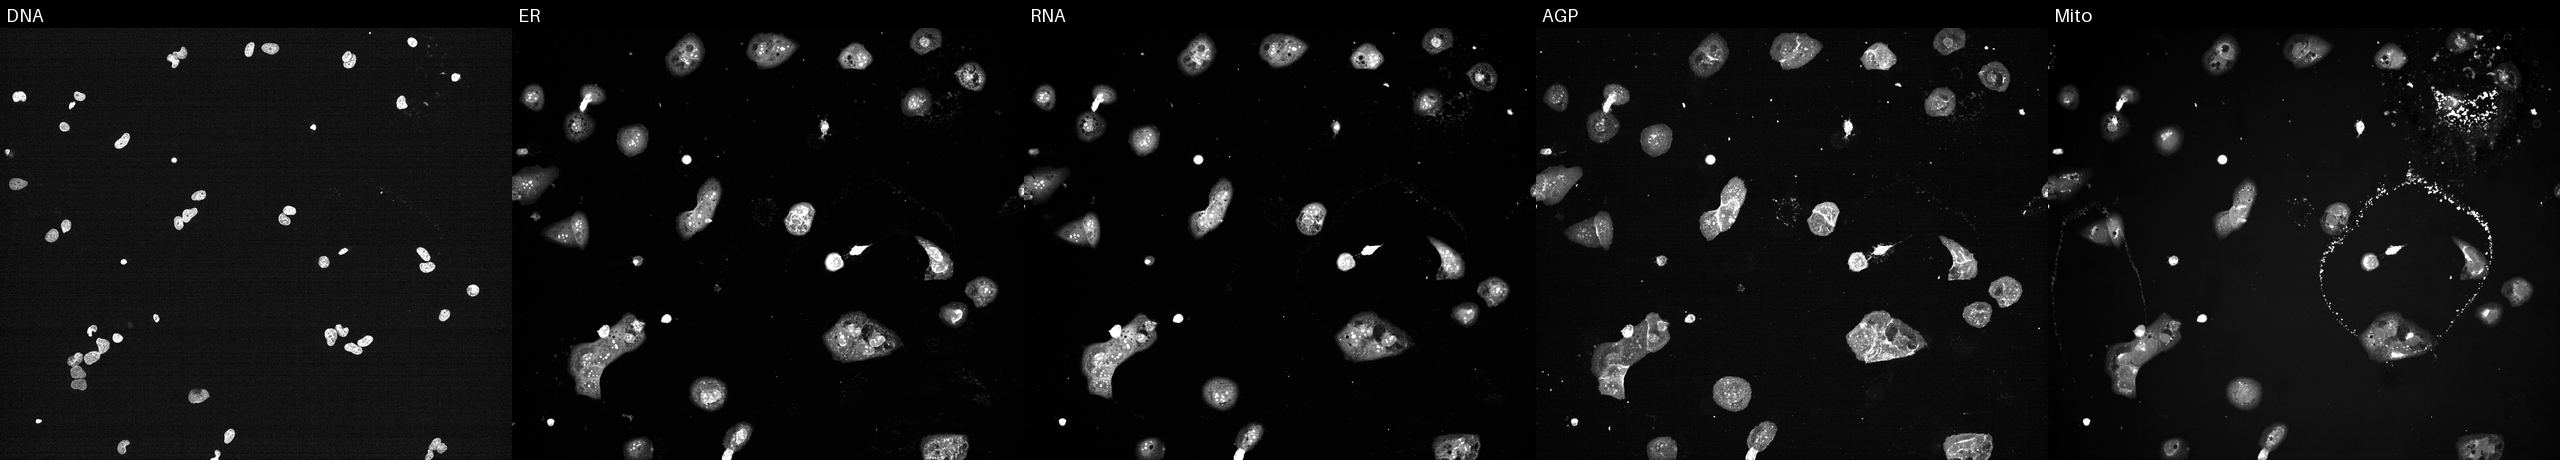
This image strip shows the five Cell Painting channels for a single field of U2OS cells exposed to a small-molecule compound (InChIKey MNYJJHBAEYKXEG-UHFFFAOYSA-N) (JUMP id JCP2022_055397). Panels show, left to right, DNA (nuclei); ER (endoplasmic reticulum); RNA (nucleoli and cytoplasmic RNA); AGP (actin cytoskeleton, Golgi, and plasma membrane); Mito (mitochondria). Source 7, plate CP2-SC1-25, well B22.